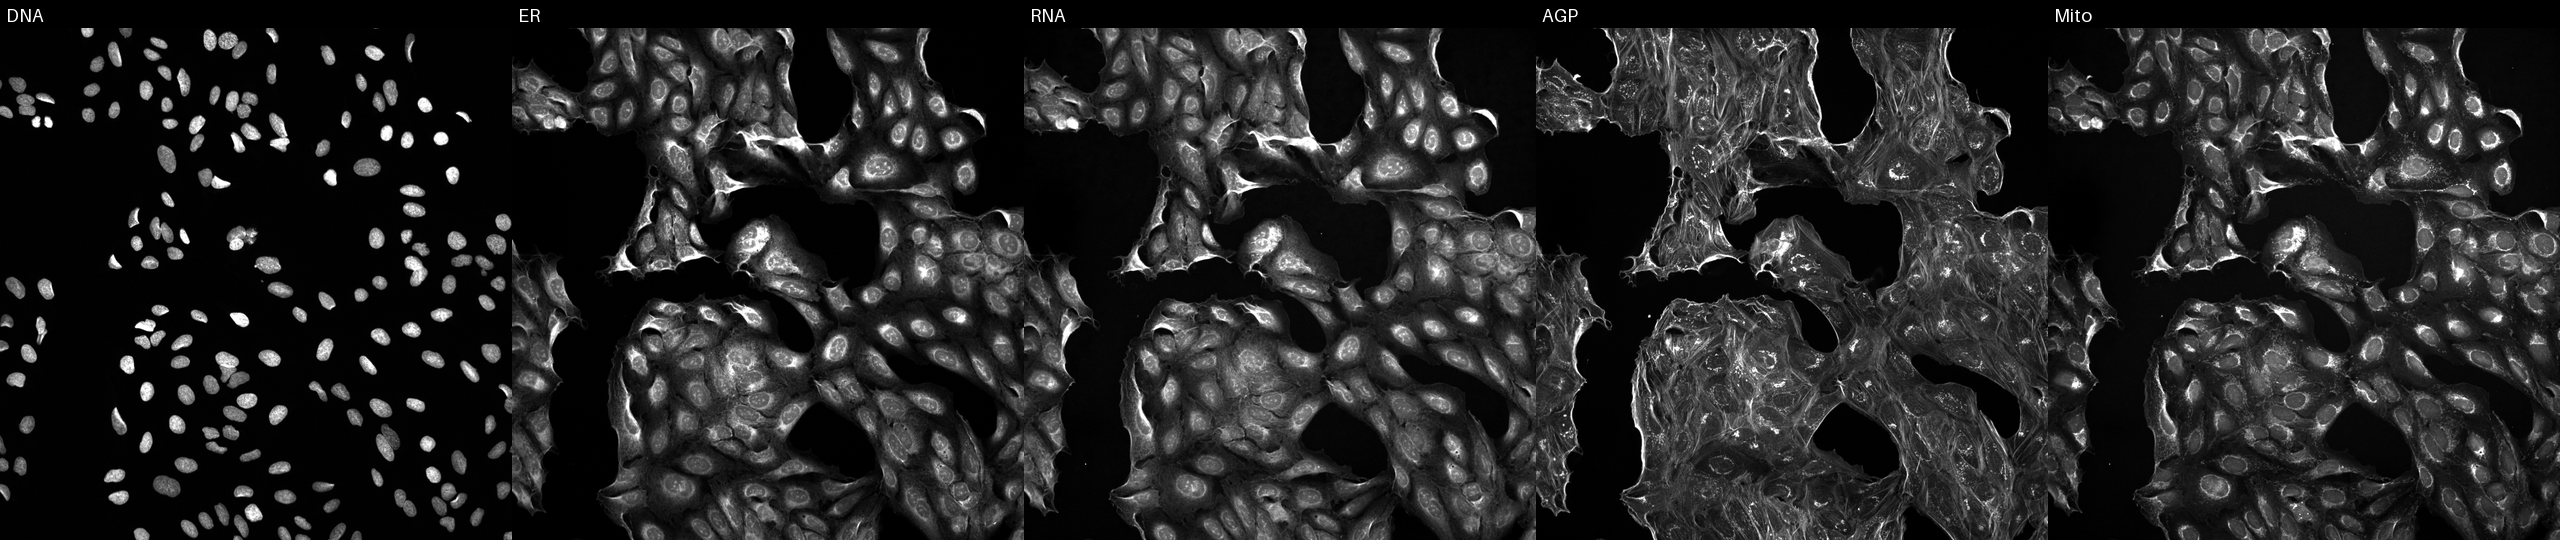
U2OS cells, Cell Painting assay, treated with a small-molecule compound (InChIKey PMXCMJLOPOFPBT-UHFFFAOYSA-N) (JUMP id JCP2022_069668). The five panels, left to right, show DNA (nuclei); ER (endoplasmic reticulum); RNA (nucleoli and cytoplasmic RNA); AGP (actin cytoskeleton, Golgi, and plasma membrane); Mito (mitochondria). Each panel is percentile-stretched 16-bit fluorescence.